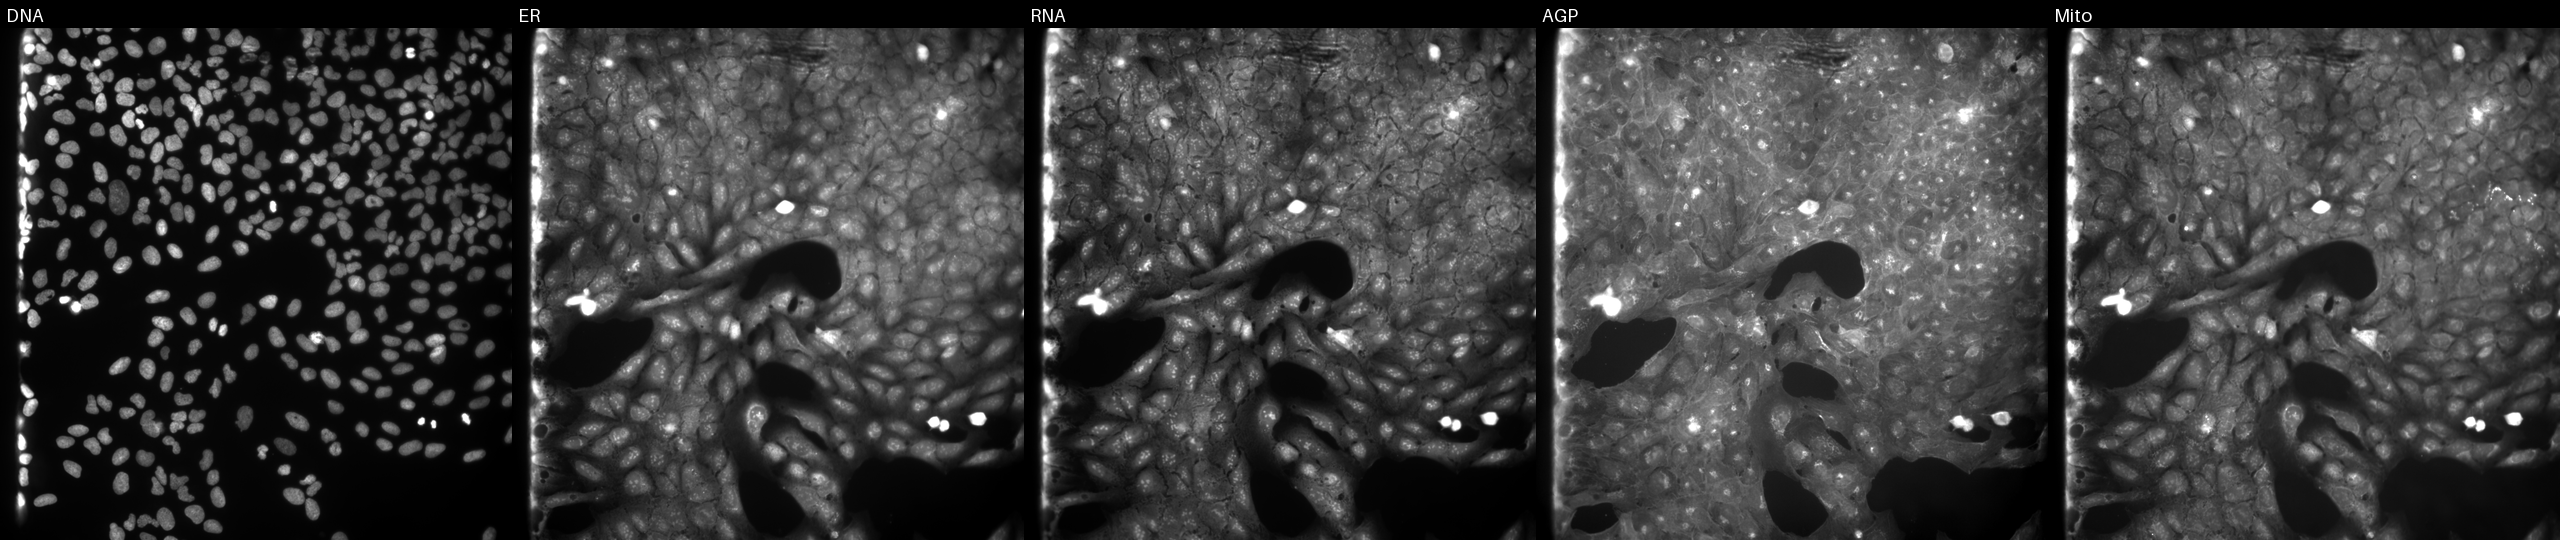
The five panels, left to right, show Hoechst 33342, concanavalin A, SYTO 14, phalloidin and WGA, MitoTracker. U2OS osteosarcoma cells treated with a small-molecule compound (InChIKey JHLUNHWYJPDSHV-UHFFFAOYSA-N) (JUMP id JCP2022_039818). Cell Painting assay, JUMP-CP dataset.